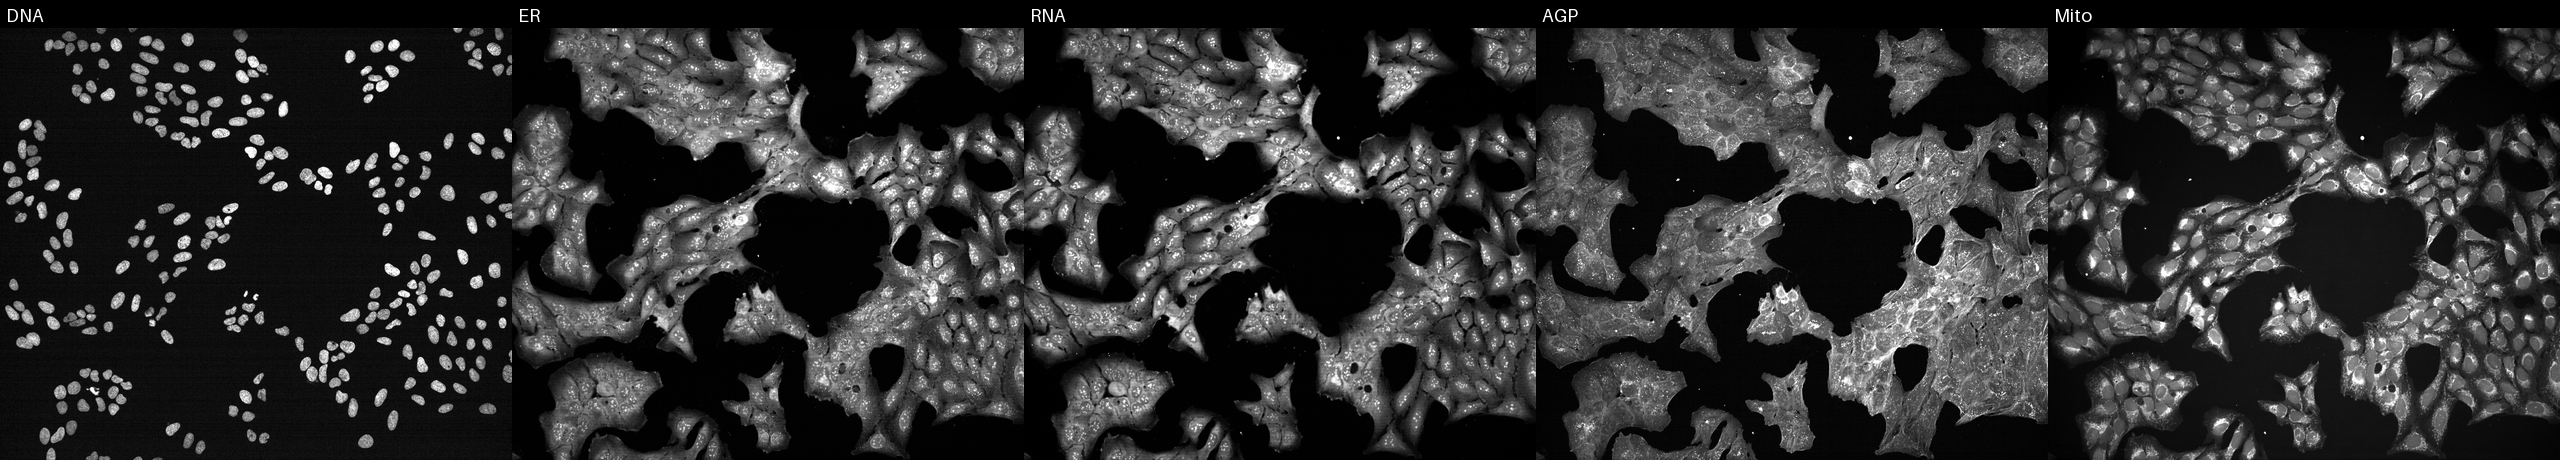
JUMP Cell Painting — TARGET2 plate. U2OS cells treated with a small-molecule compound (InChIKey QHKYPYXTTXKZST-UHFFFAOYSA-N). Panels show, left to right, DNA (nuclei); ER (endoplasmic reticulum); RNA (nucleoli and cytoplasmic RNA); AGP (actin cytoskeleton, Golgi, and plasma membrane); Mito (mitochondria).